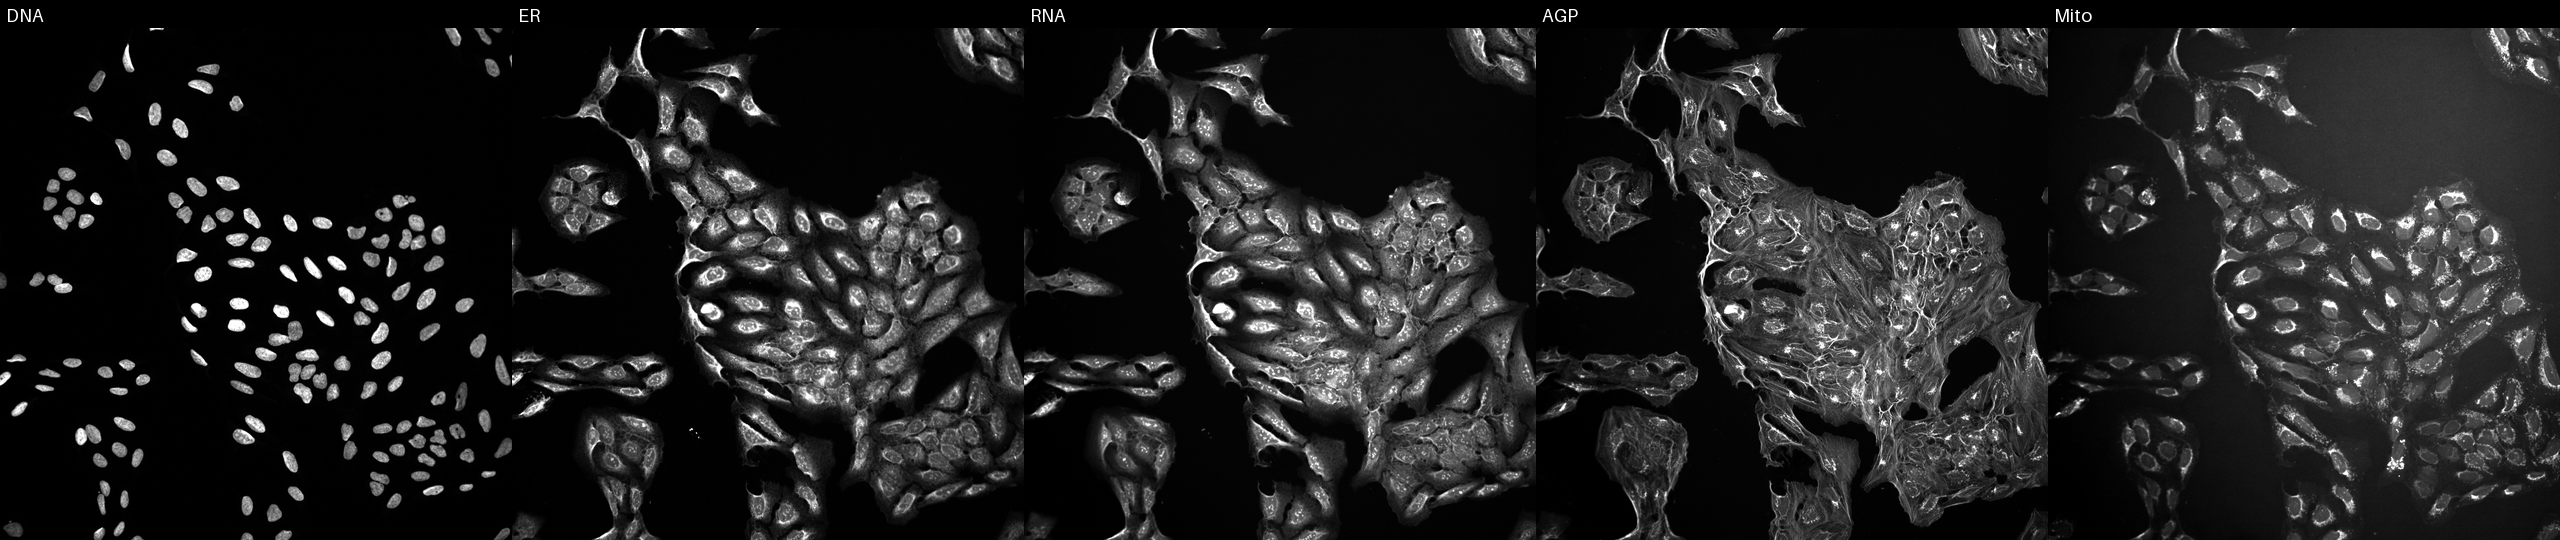
High-content fluorescence microscopy (Cell Painting). Cell line: U2OS. Perturbation: untreated (empty-well control). The five panels, left to right, show DNA, ER, RNA, AGP, and Mito.